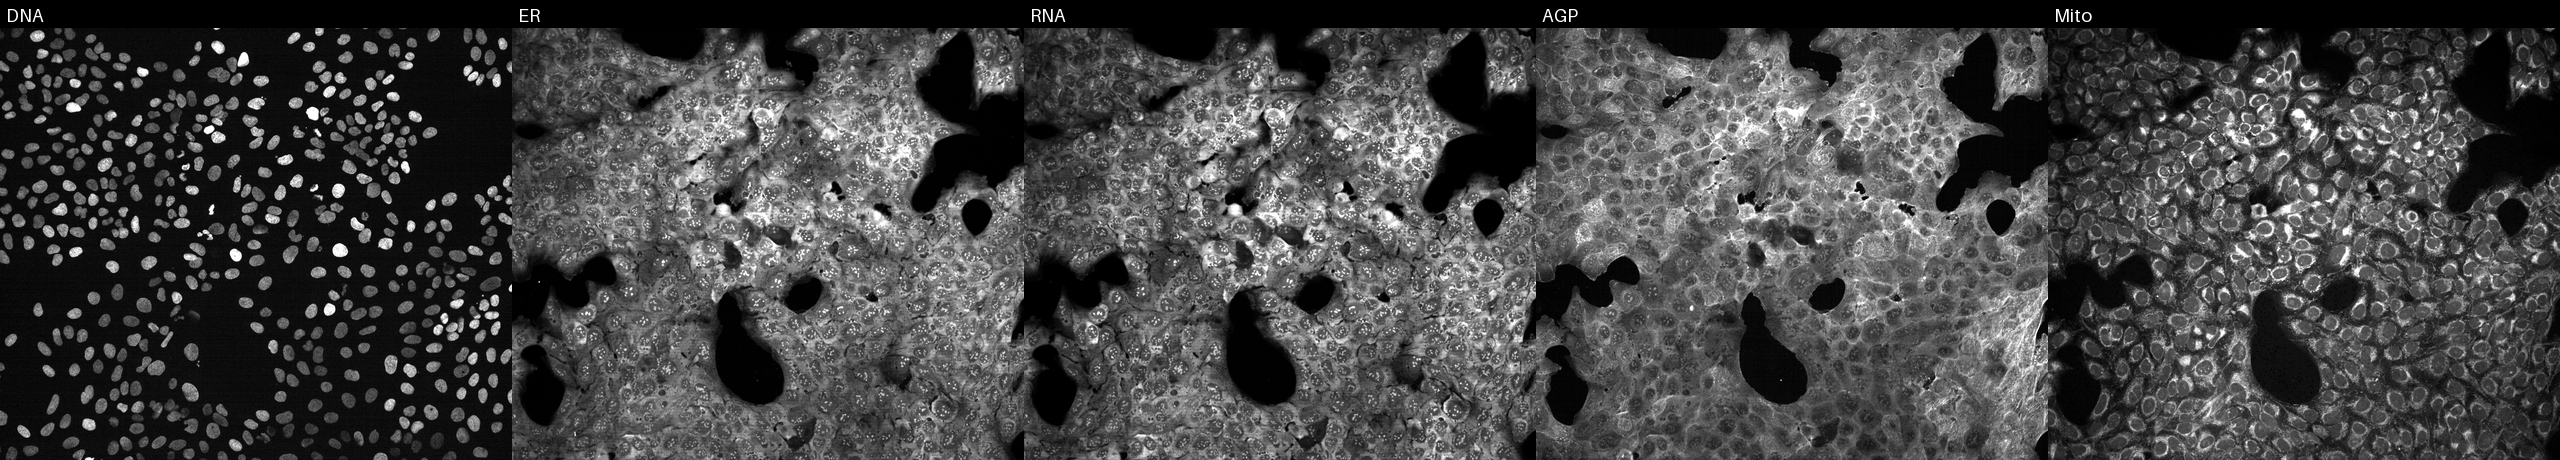
This image strip shows the five Cell Painting channels for a single field of U2OS cells treated with LY2109761 (positive-control compound). Channels (left→right): DNA, ER, RNA, AGP, and Mito. Source 13, plate CP-CC9-R3-02, well A24.